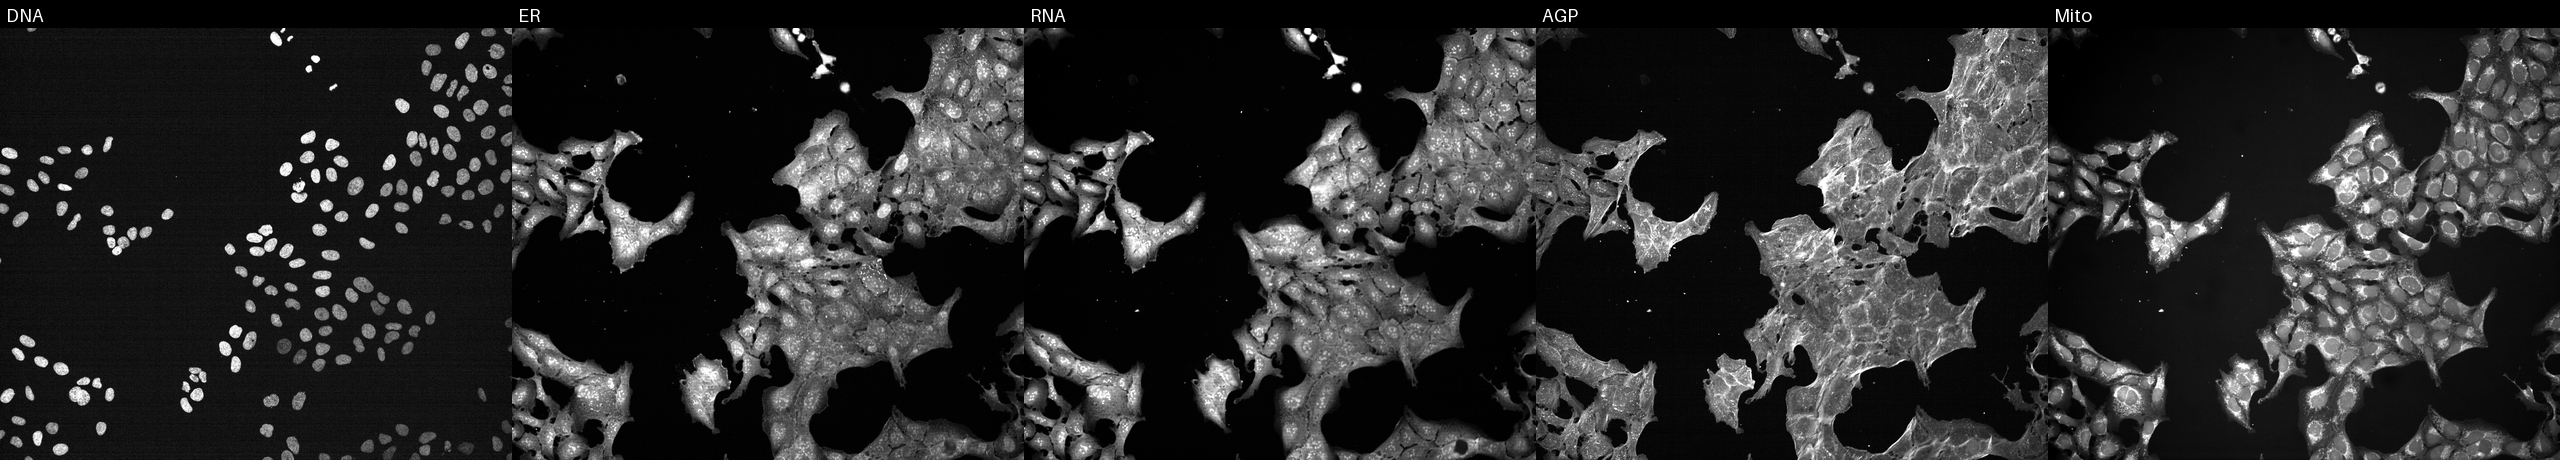
Five-channel Cell Painting image of U2OS cells perturbed with a small-molecule compound (InChIKey HFNKQEVNSGCOJV-UHFFFAOYSA-N) (JUMP id JCP2022_029868). From left to right: Hoechst 33342, concanavalin A, SYTO 14, phalloidin and WGA, MitoTracker. Source 7, plate CP3-SC1-25, well J22.